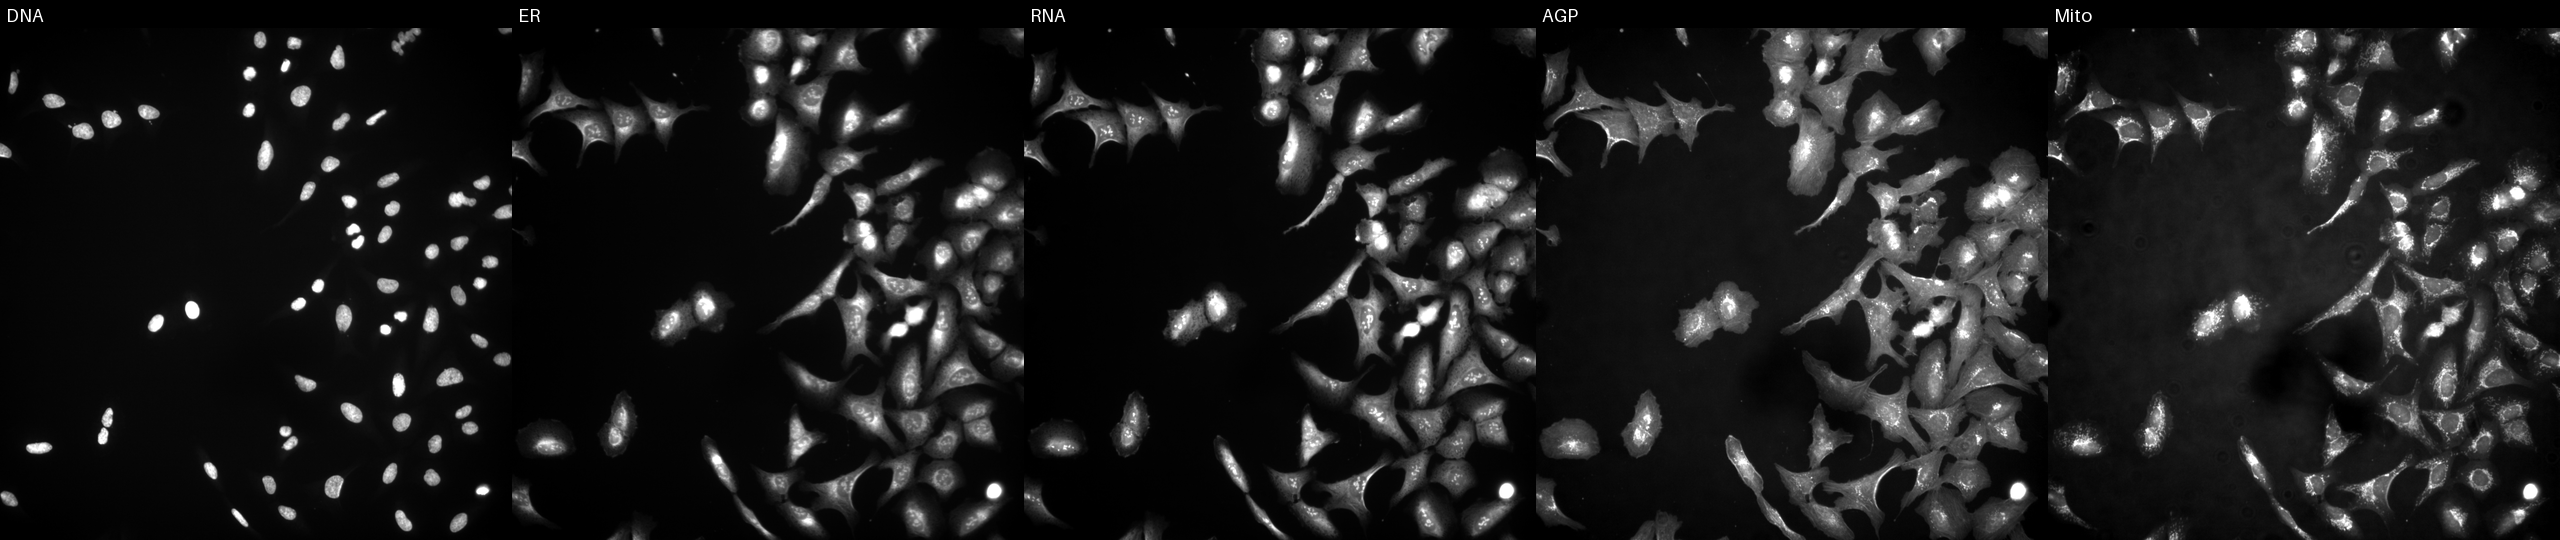
Five-channel Cell Painting image of U2OS cells with RPS27L overexpressed (ORF). From left to right: Hoechst 33342, concanavalin A, SYTO 14, phalloidin and WGA, MitoTracker. Source 4, plate BR00124790, well I14.